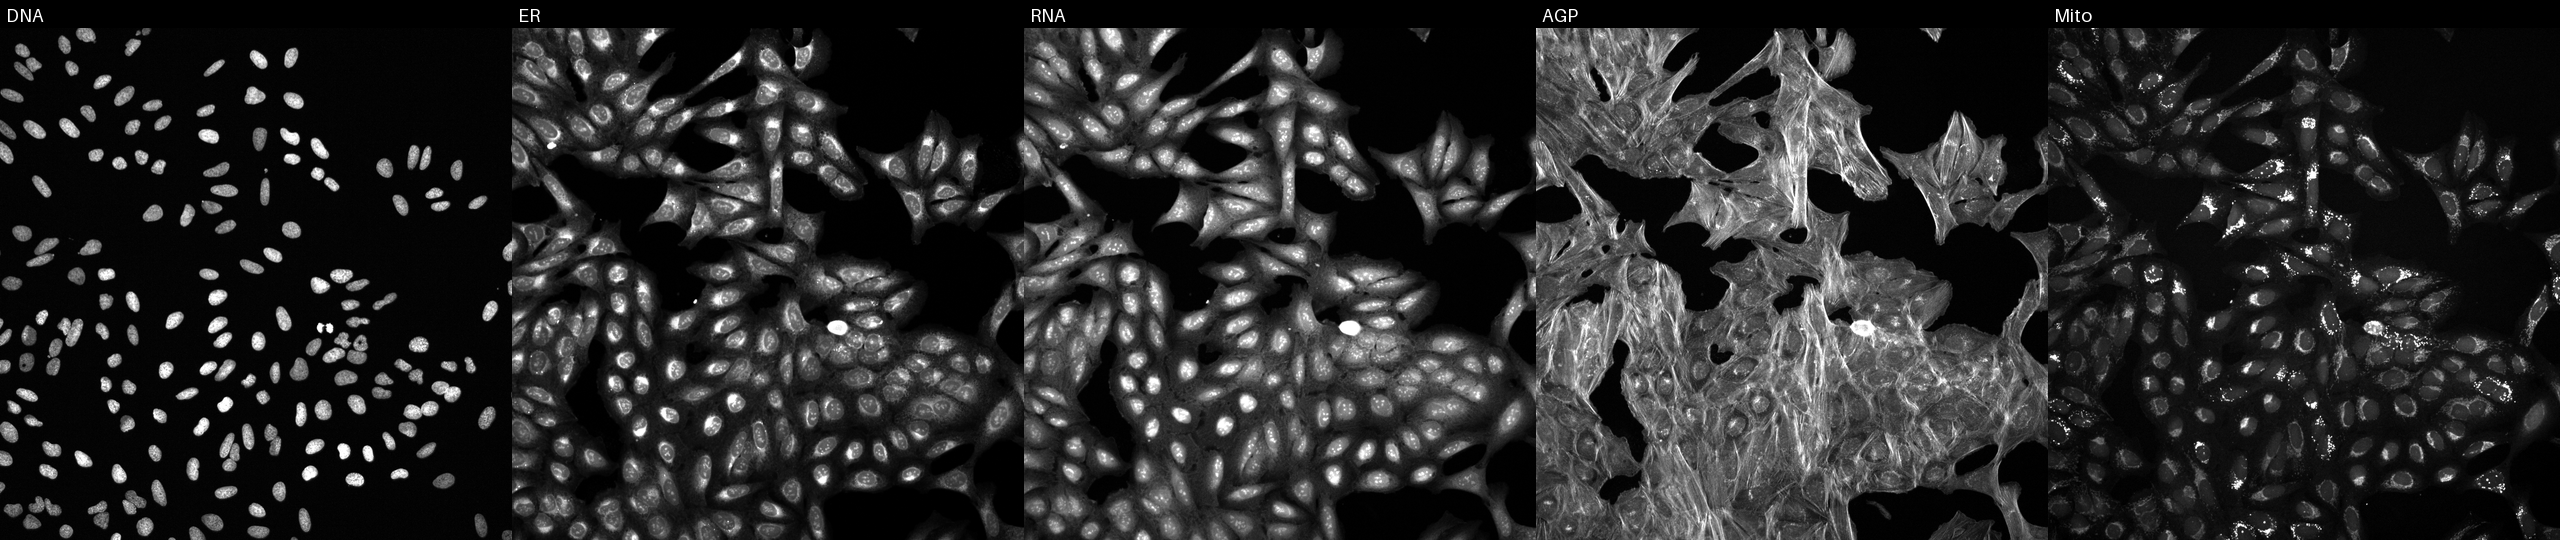
This image strip shows the five Cell Painting channels for a single field of U2OS cells perturbed with a small-molecule compound. From left to right: DNA (nuclei); ER (endoplasmic reticulum); RNA (nucleoli and cytoplasmic RNA); AGP (actin cytoskeleton, Golgi, and plasma membrane); Mito (mitochondria). Source 6, plate 110000293081, well M06.